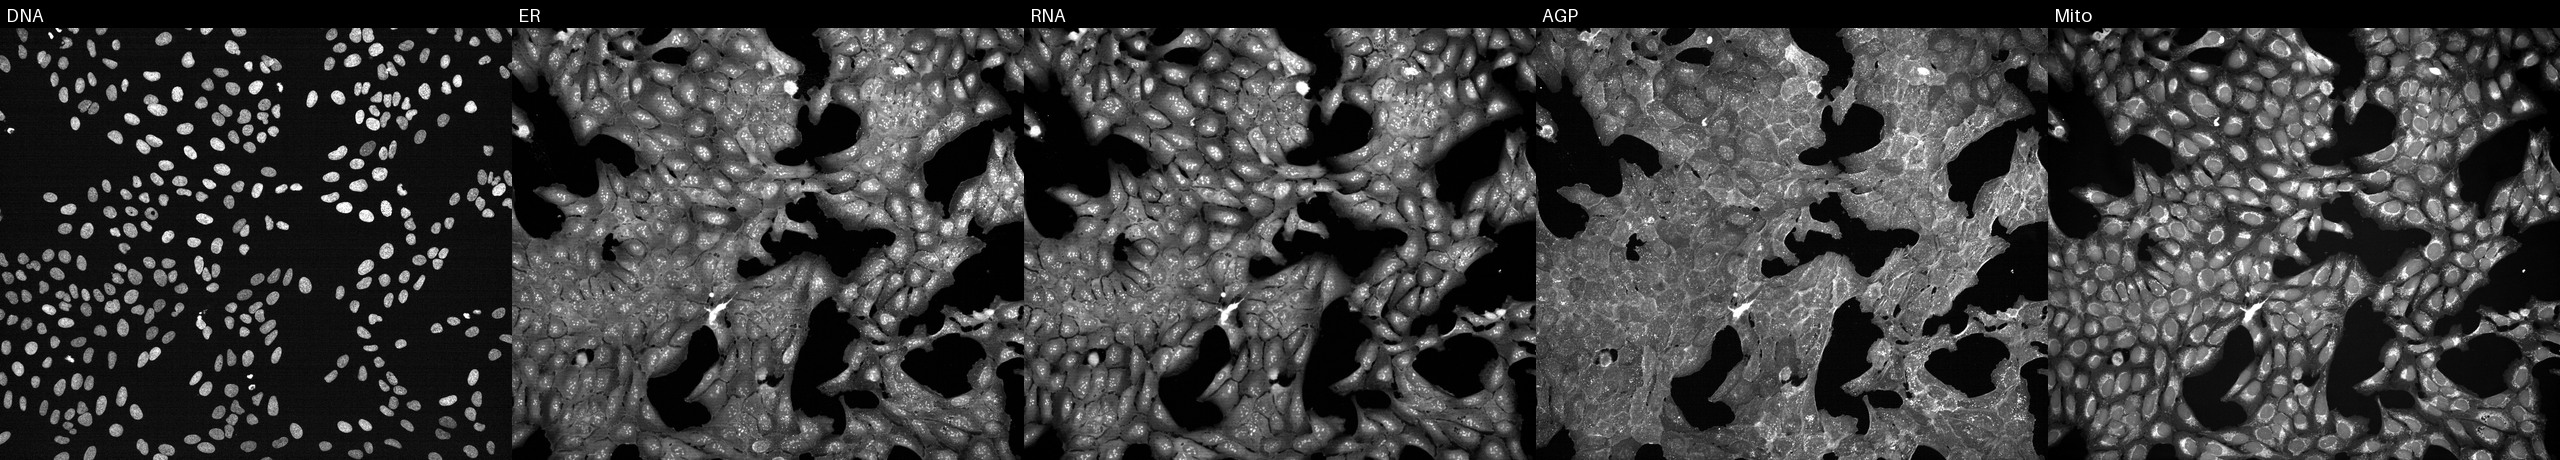
JUMP Cell Painting — TARGET2 plate. U2OS cells exposed to a small-molecule compound (InChIKey JHSXDAWGLCZYSM-UHFFFAOYSA-N) (JUMP id JCP2022_039863). Panels show, left to right, DNA (nuclei); ER (endoplasmic reticulum); RNA (nucleoli and cytoplasmic RNA); AGP (actin cytoskeleton, Golgi, and plasma membrane); Mito (mitochondria). Source 7, plate CP2-SC1-25, well H10.